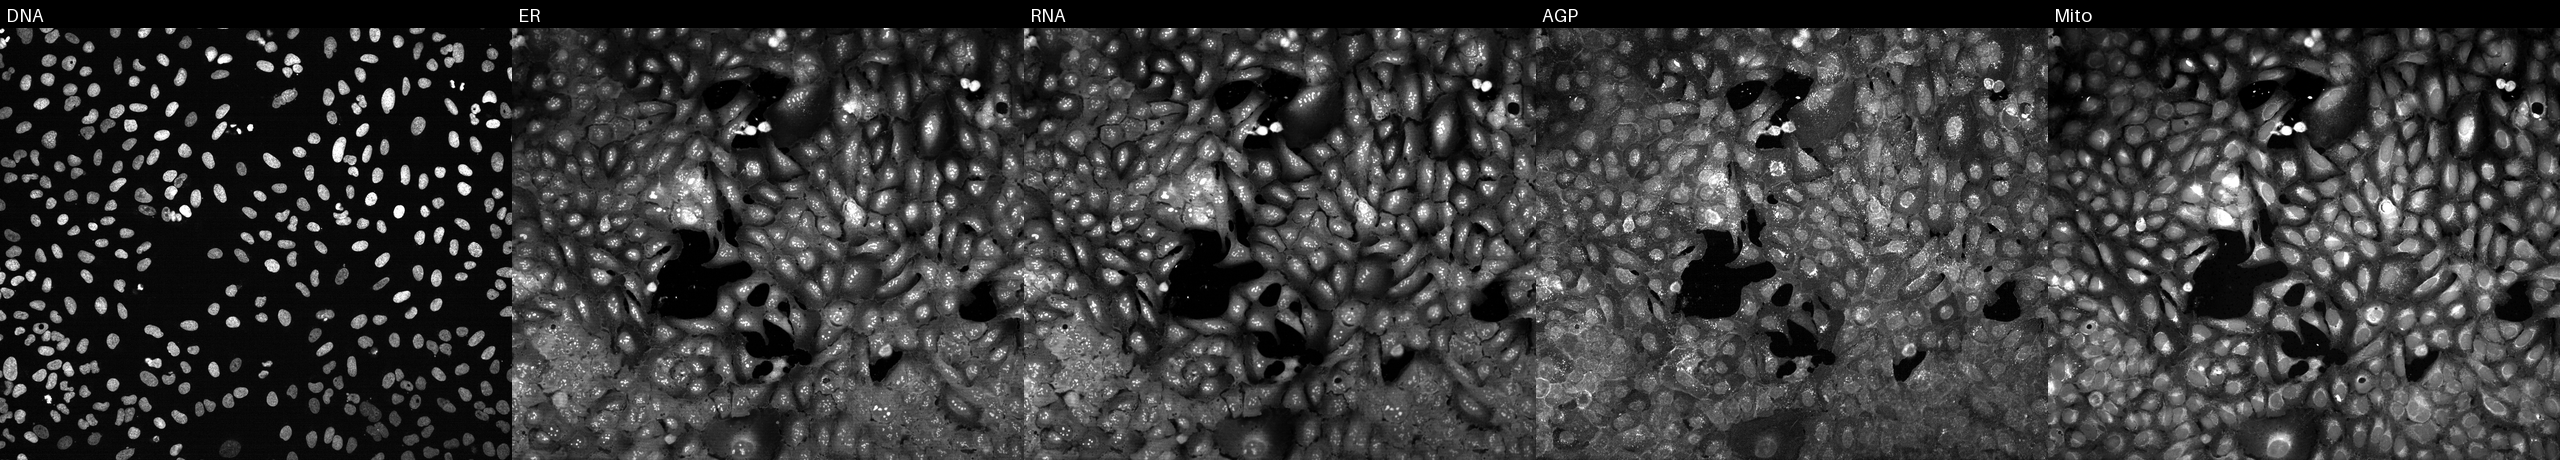
High-content fluorescence microscopy (Cell Painting). Cell line: U2OS. Perturbation: with ST8SIA3 knocked out by CRISPR (JUMP id JCP2022_806813). Channels (left→right): Hoechst 33342, concanavalin A, SYTO 14, phalloidin and WGA, MitoTracker.